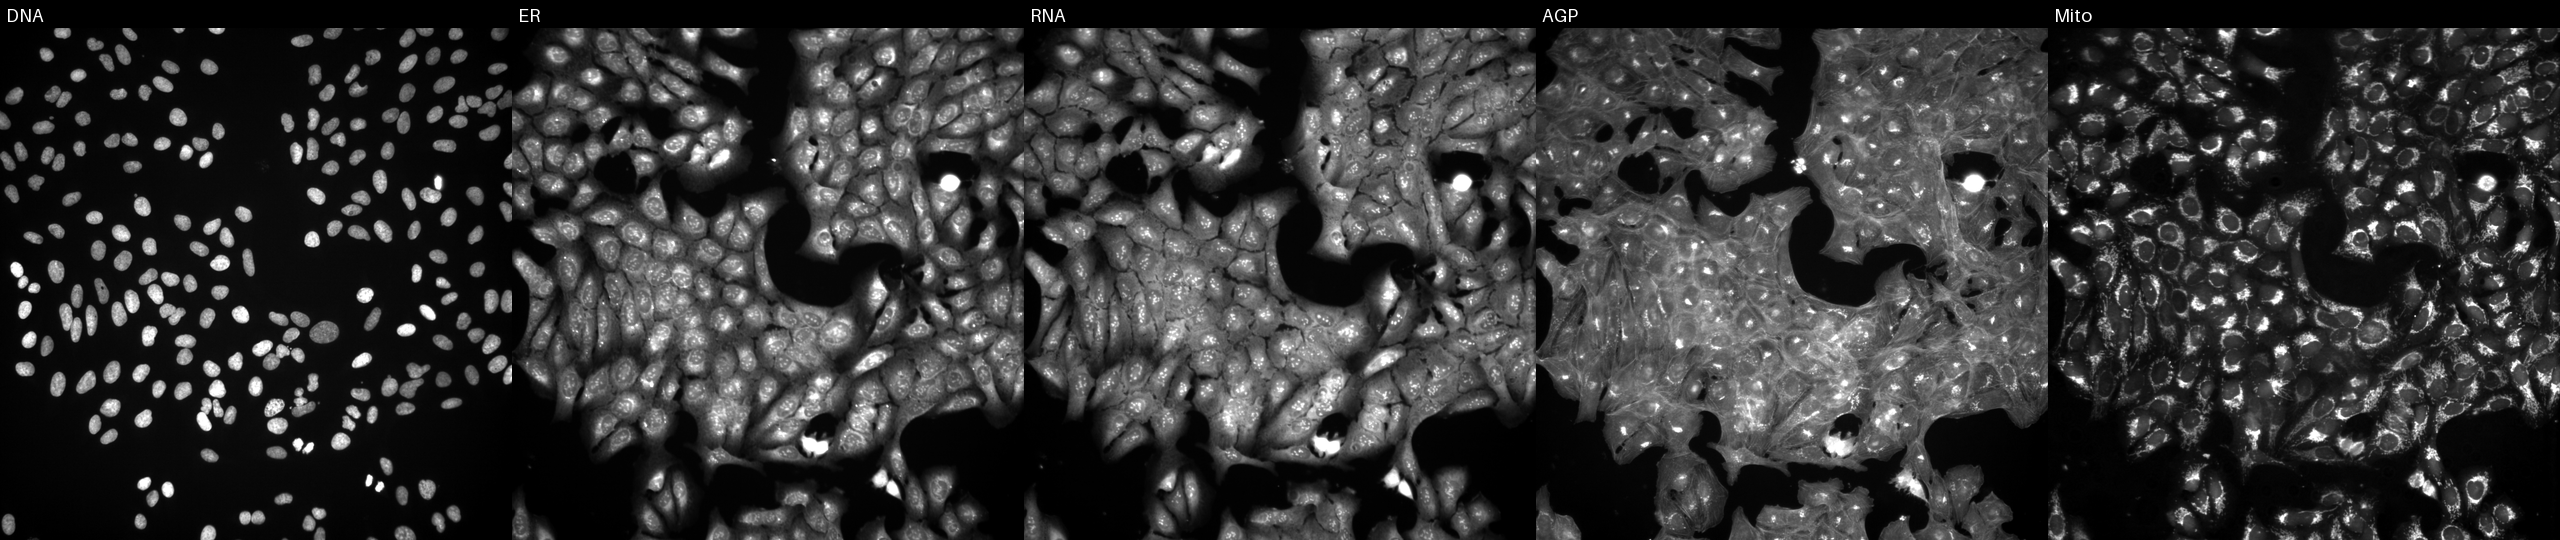
JUMP Cell Painting — COMPOUND plate. U2OS cells treated with a small-molecule compound (InChIKey PNDXYWBNSITKTD-UHFFFAOYSA-N). Channels (left→right): DNA, ER, RNA, AGP, and Mito.